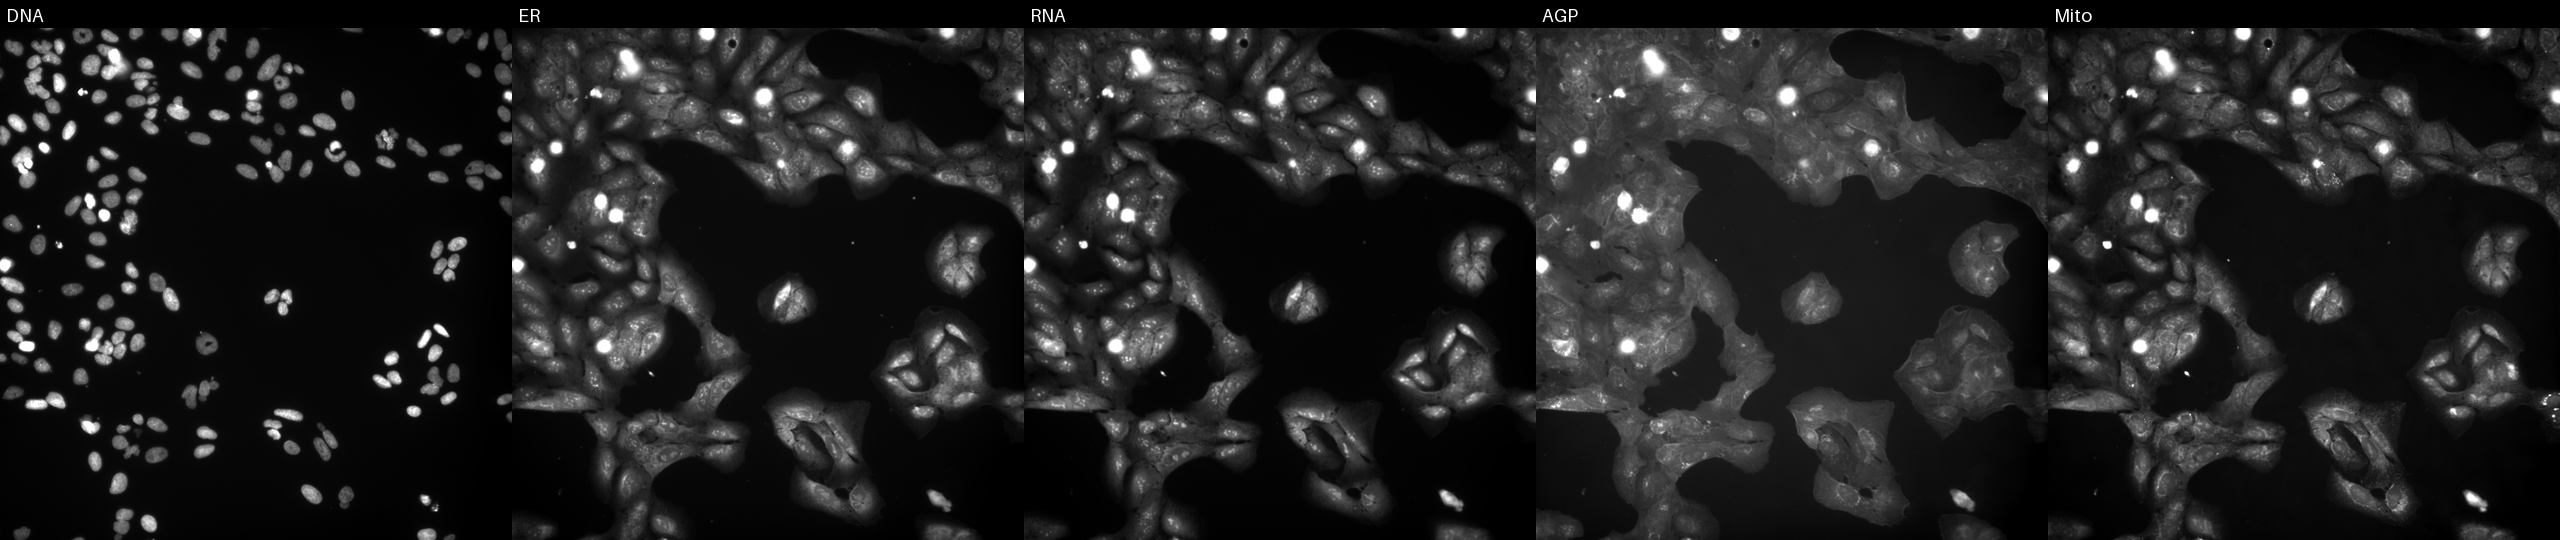
This image strip shows the five Cell Painting channels for a single field of U2OS cells perturbed with a small-molecule compound (InChIKey CMAQQROATYYIHI-UHFFFAOYSA-N). The five panels, left to right, show DNA, ER, RNA, AGP, and Mito. Source 9, plate GR00003382, well L39.